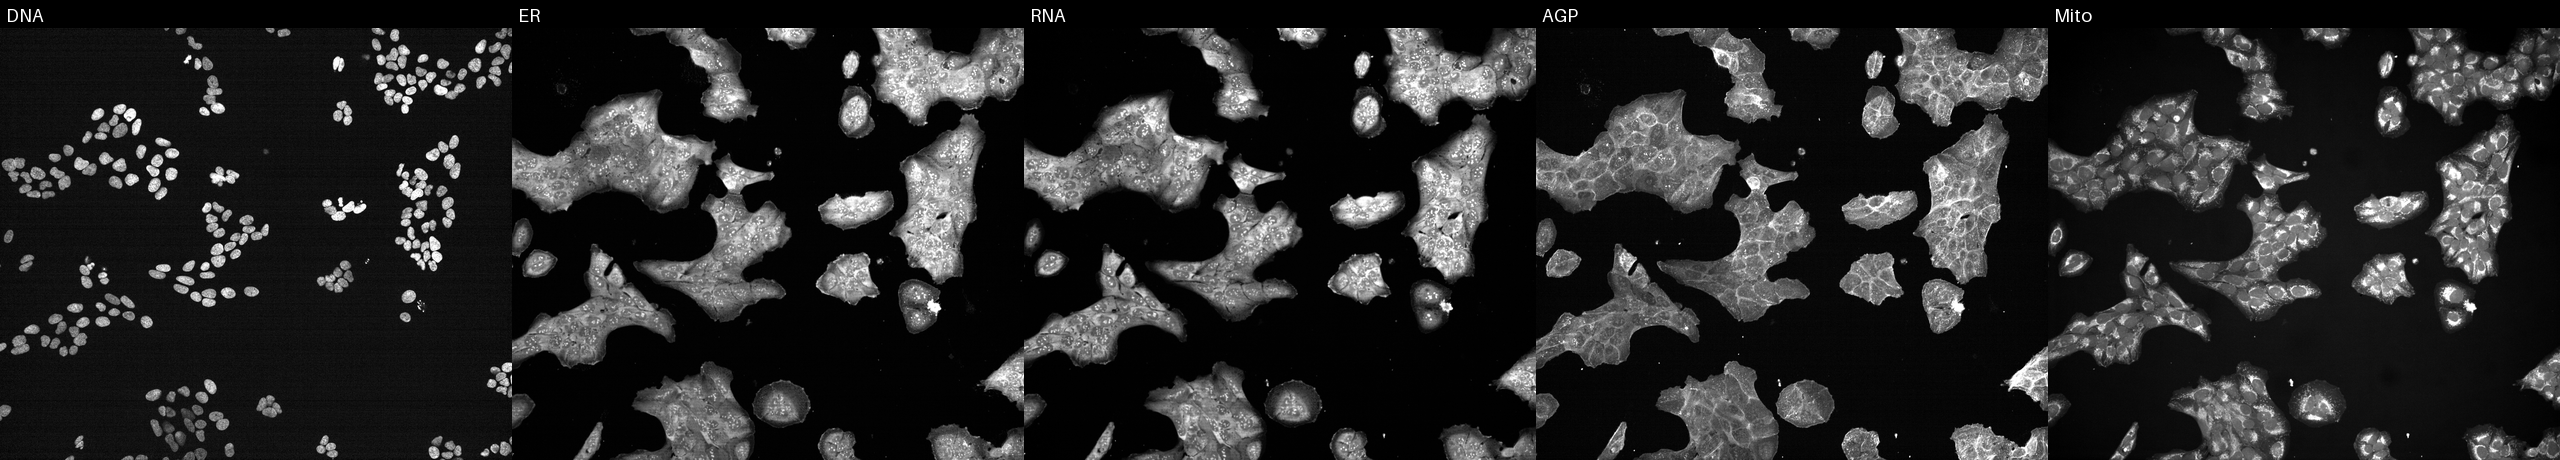
This image strip shows the five Cell Painting channels for a single field of U2OS cells exposed to a small-molecule compound (InChIKey ZVPDNRVYHLRXLX-UHFFFAOYSA-N). The five panels, left to right, show DNA (nuclei); ER (endoplasmic reticulum); RNA (nucleoli and cytoplasmic RNA); AGP (actin cytoskeleton, Golgi, and plasma membrane); Mito (mitochondria).